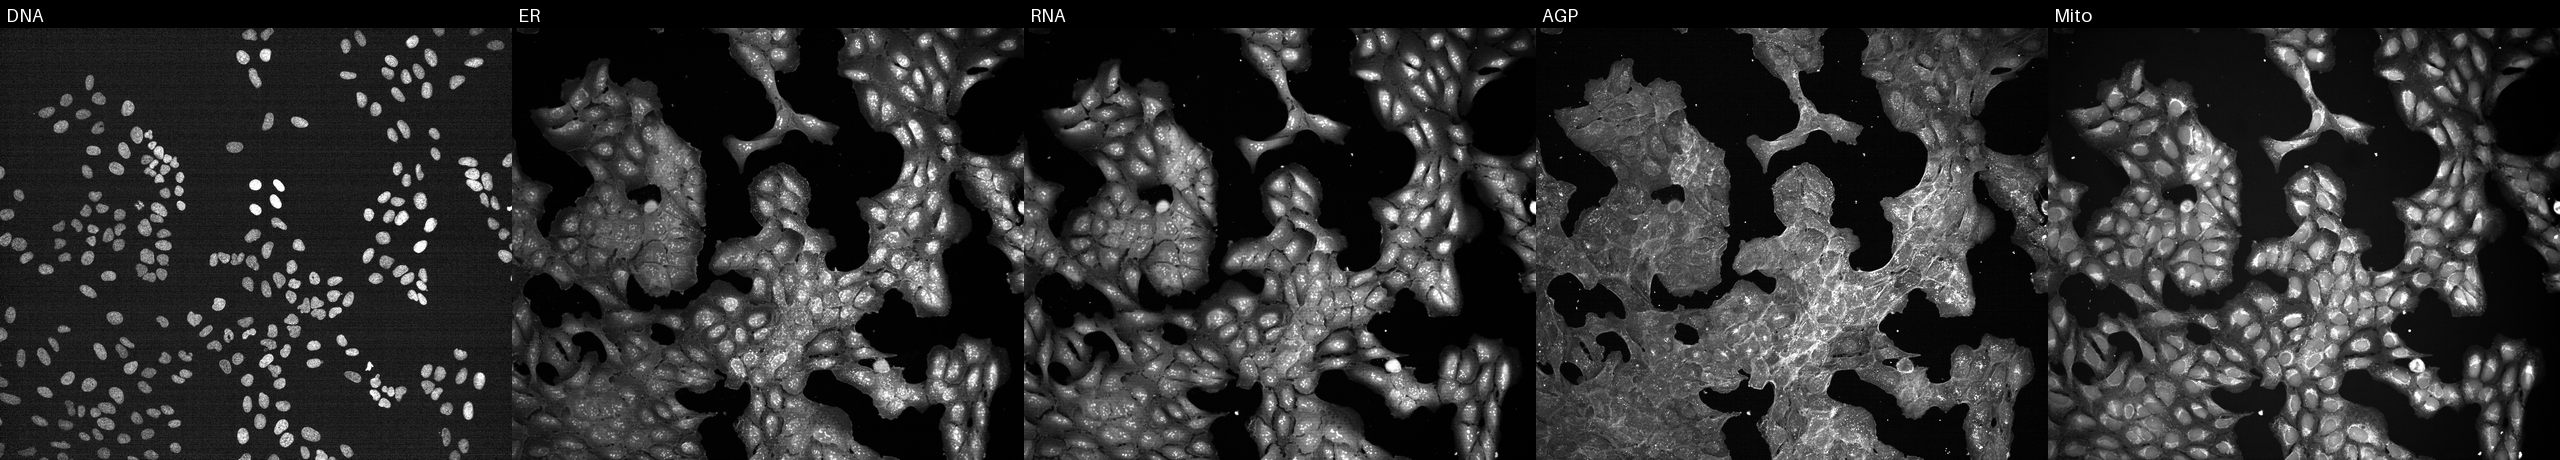
The five panels, left to right, show DNA, ER, RNA, AGP, and Mito. U2OS osteosarcoma cells treated with a small-molecule compound (InChIKey UCAGLBKTLXCODC-UHFFFAOYSA-N) (JUMP id JCP2022_088224). Cell Painting assay, JUMP-CP dataset. Source 7, plate CP1-SC1-25, well K03.